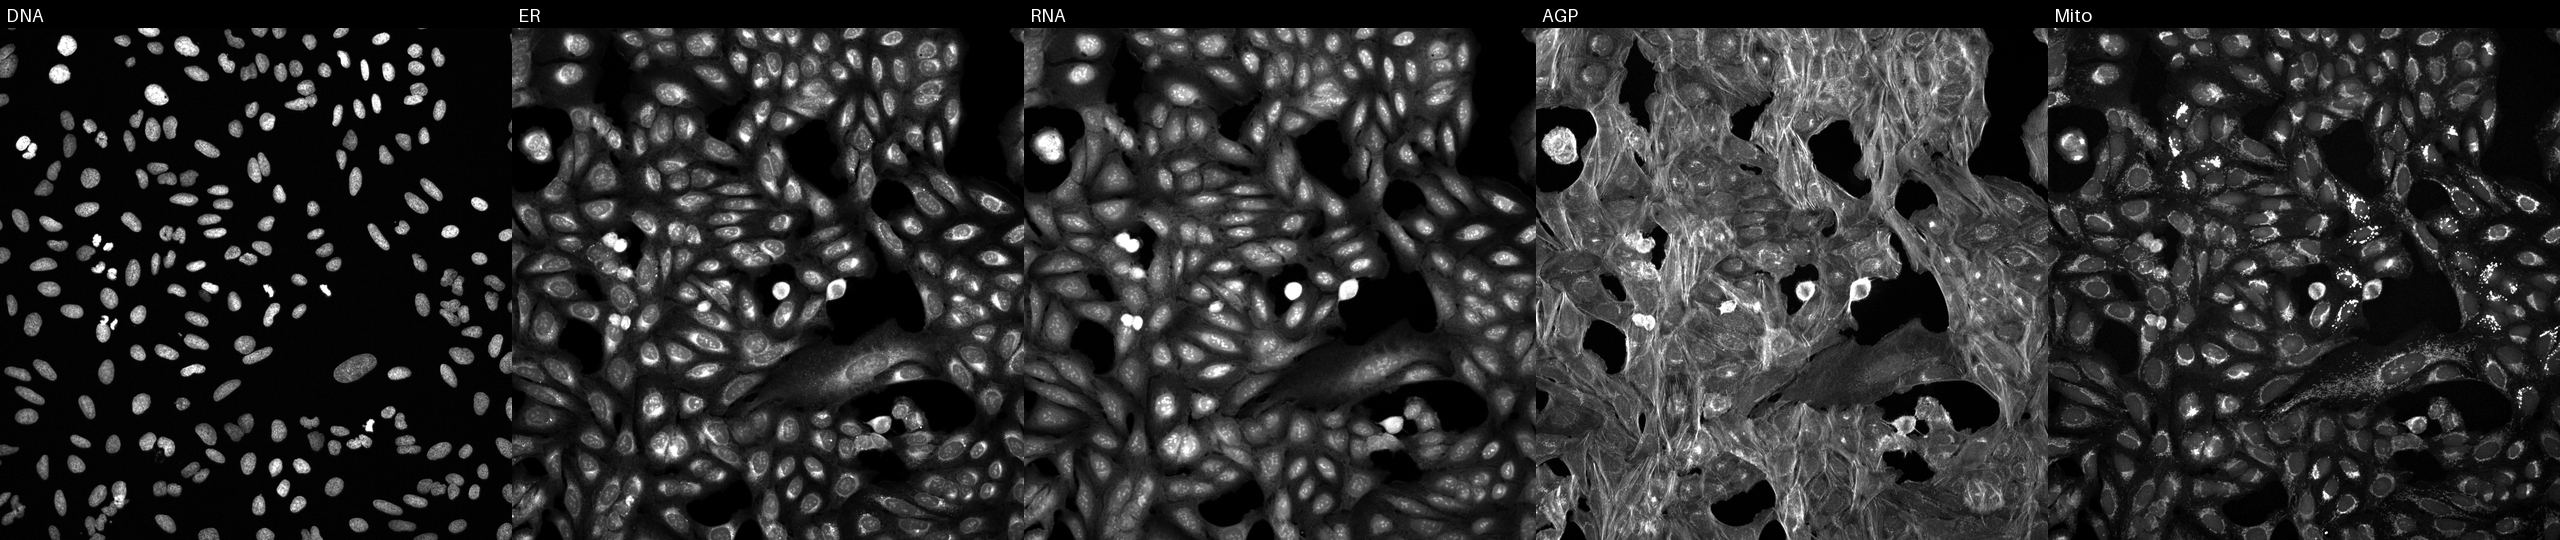
JUMP Cell Painting — TARGET2 plate. U2OS cells treated with a small-molecule compound (InChIKey IBAQFPQHRJAVAV-UHFFFAOYSA-N) (JUMP id JCP2022_033936). From left to right: DNA (nuclei); ER (endoplasmic reticulum); RNA (nucleoli and cytoplasmic RNA); AGP (actin cytoskeleton, Golgi, and plasma membrane); Mito (mitochondria).